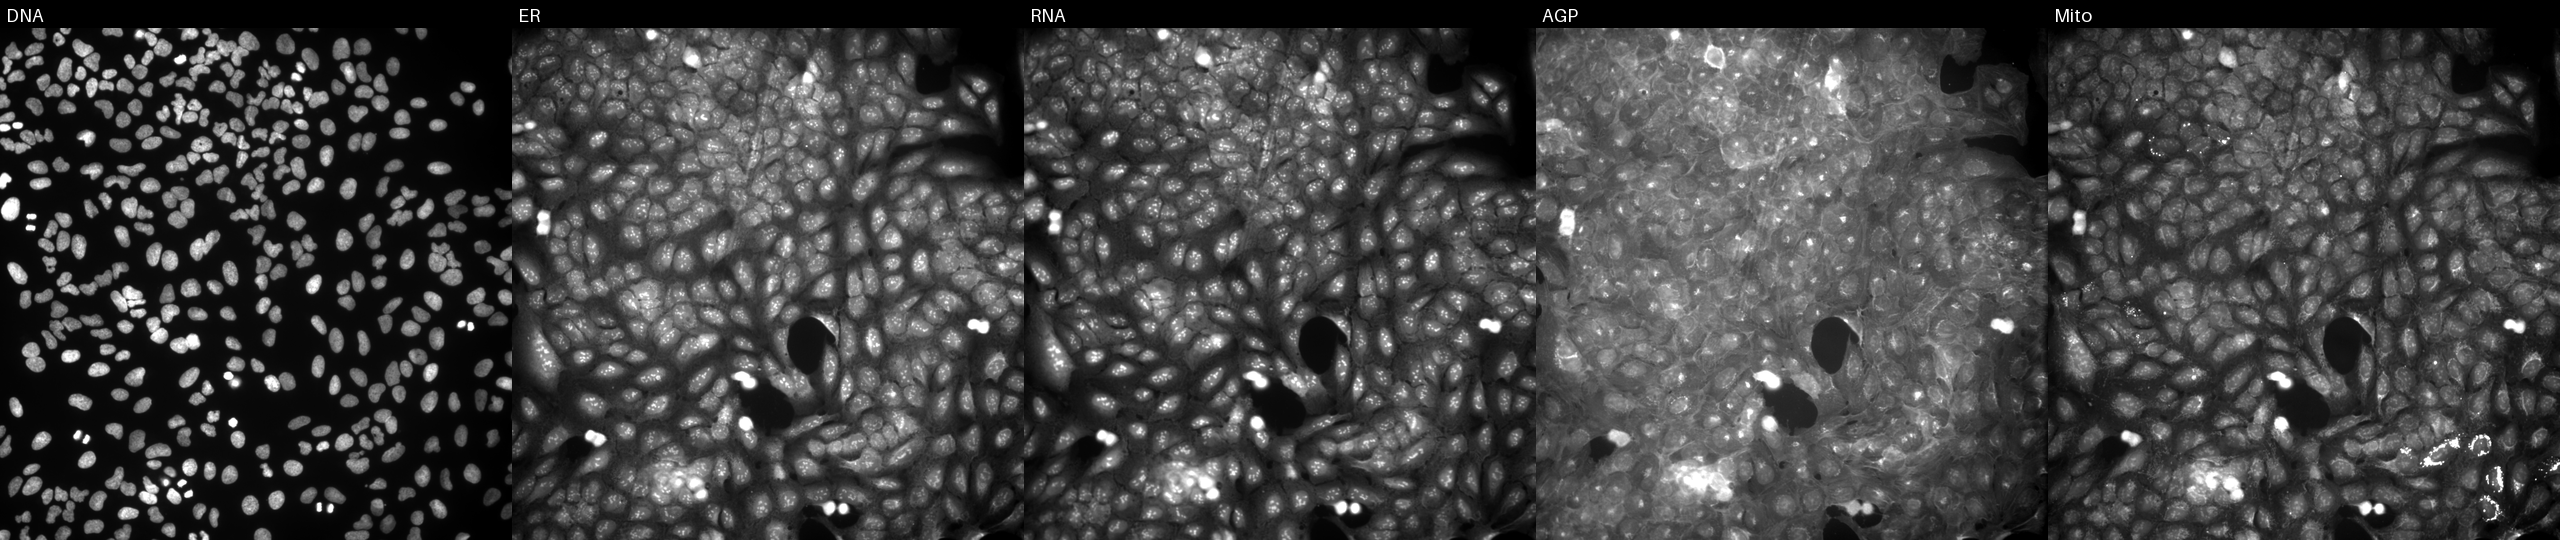
Five-channel Cell Painting image of U2OS cells perturbed with a small-molecule compound (InChIKey KNNPAJBJUSJPJF-UHFFFAOYSA-N) (JUMP id JCP2022_045780). Channels (left→right): Hoechst 33342, concanavalin A, SYTO 14, phalloidin and WGA, MitoTracker. Source 9, plate GR00003382, well K29.